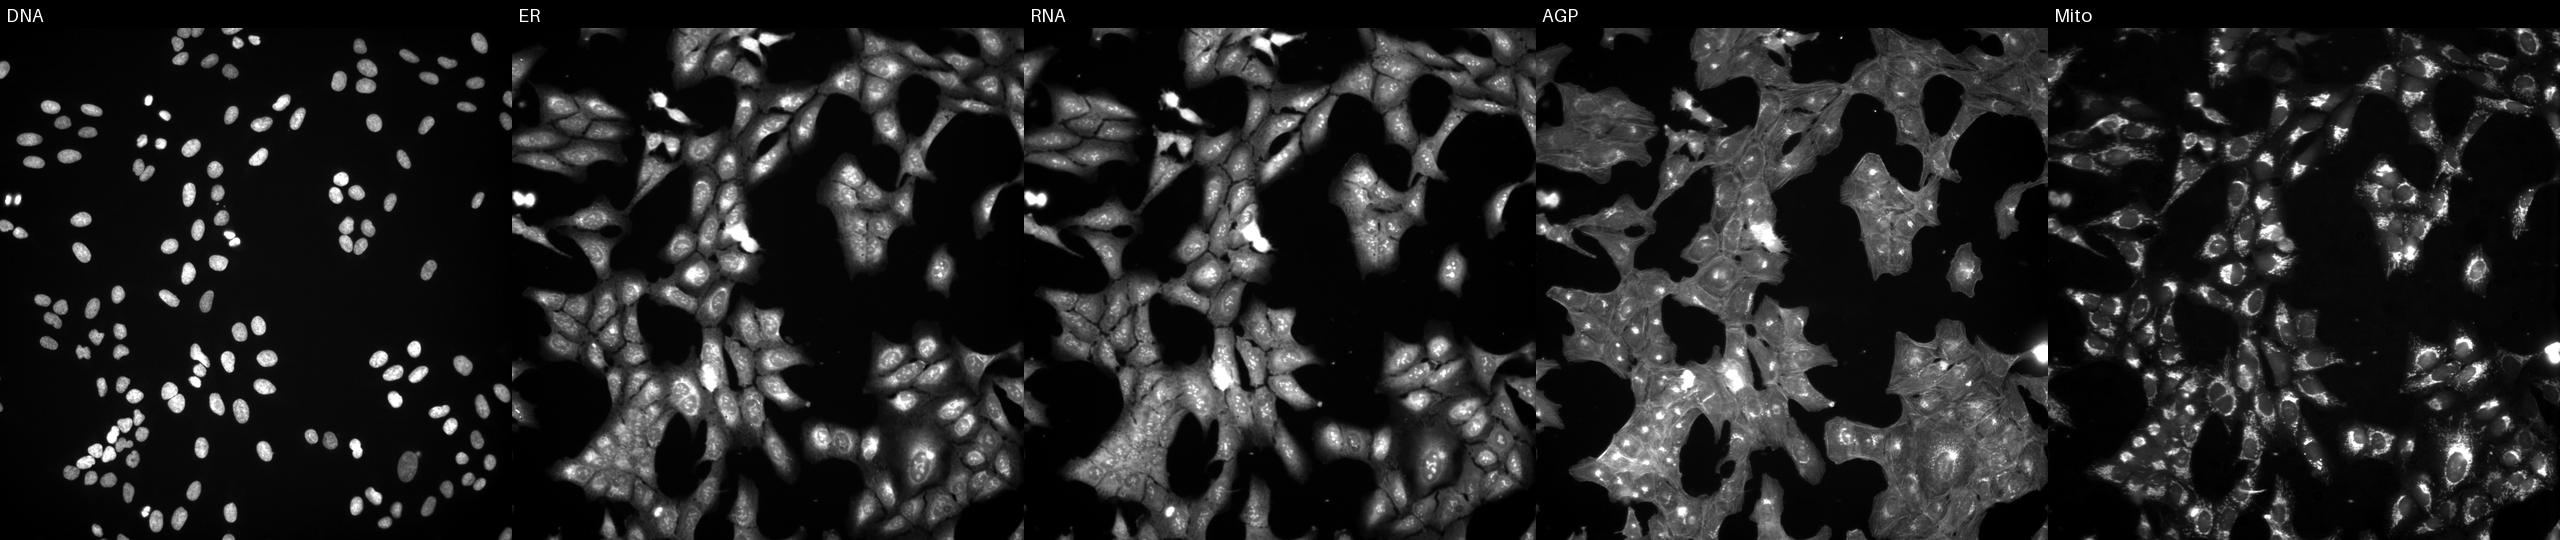
High-content fluorescence microscopy (Cell Painting). Cell line: U2OS. Perturbation: exposed to a small-molecule compound (InChIKey UHYIREWOTHVAID-UHFFFAOYSA-N). Panels show, left to right, DNA, ER, RNA, AGP, and Mito.